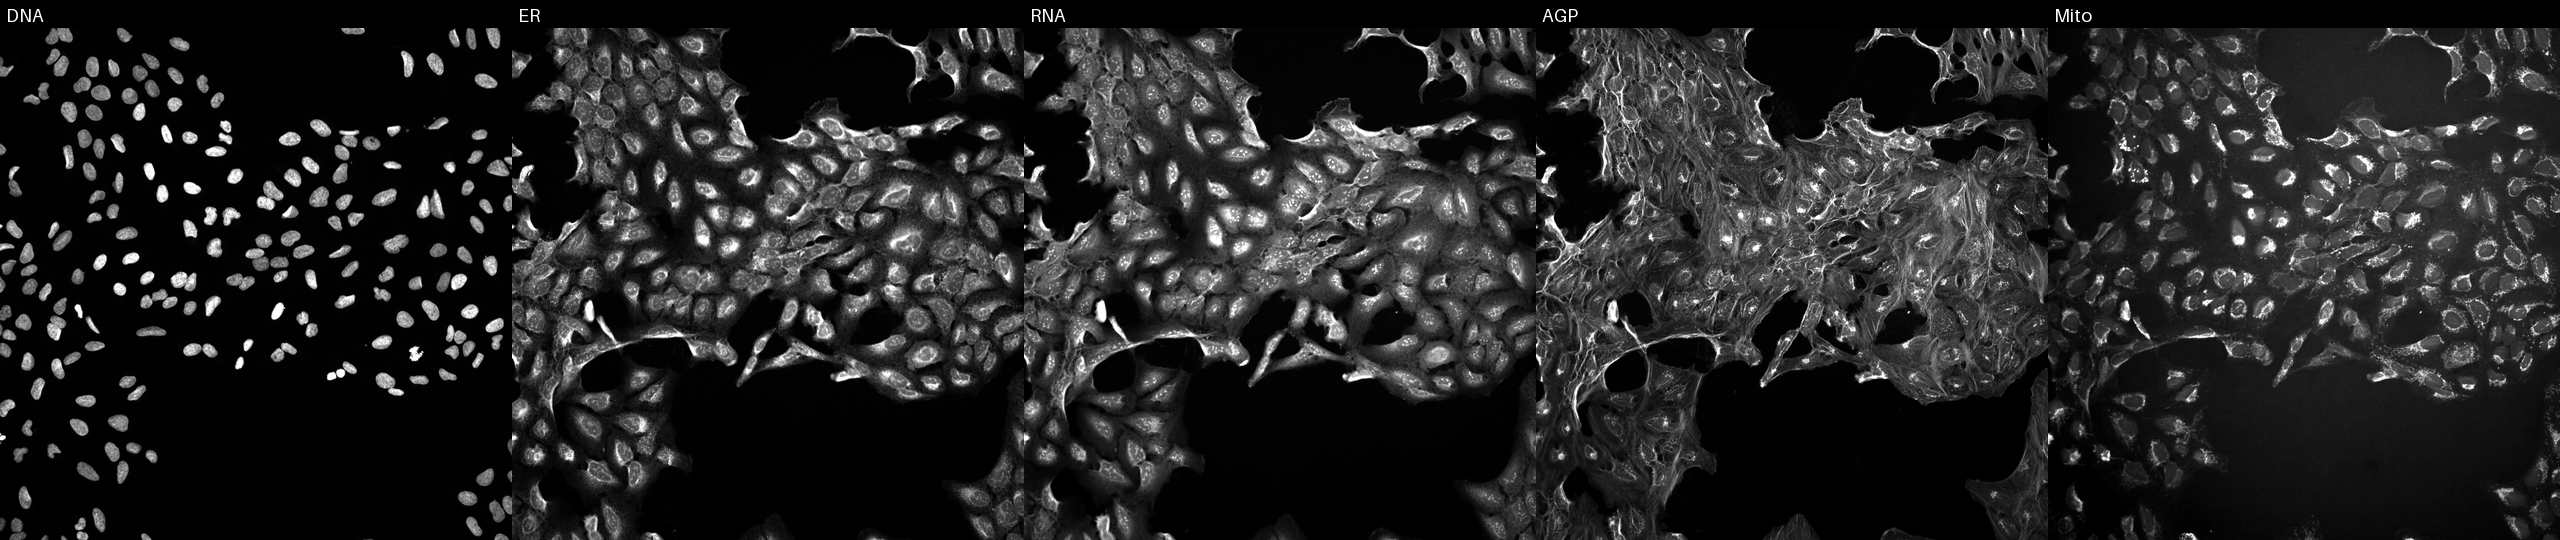
JUMP Cell Painting — COMPOUND plate. U2OS cells untreated (empty-well control) (JUMP id JCP2022_999999). From left to right: Hoechst 33342, concanavalin A, SYTO 14, phalloidin and WGA, MitoTracker.